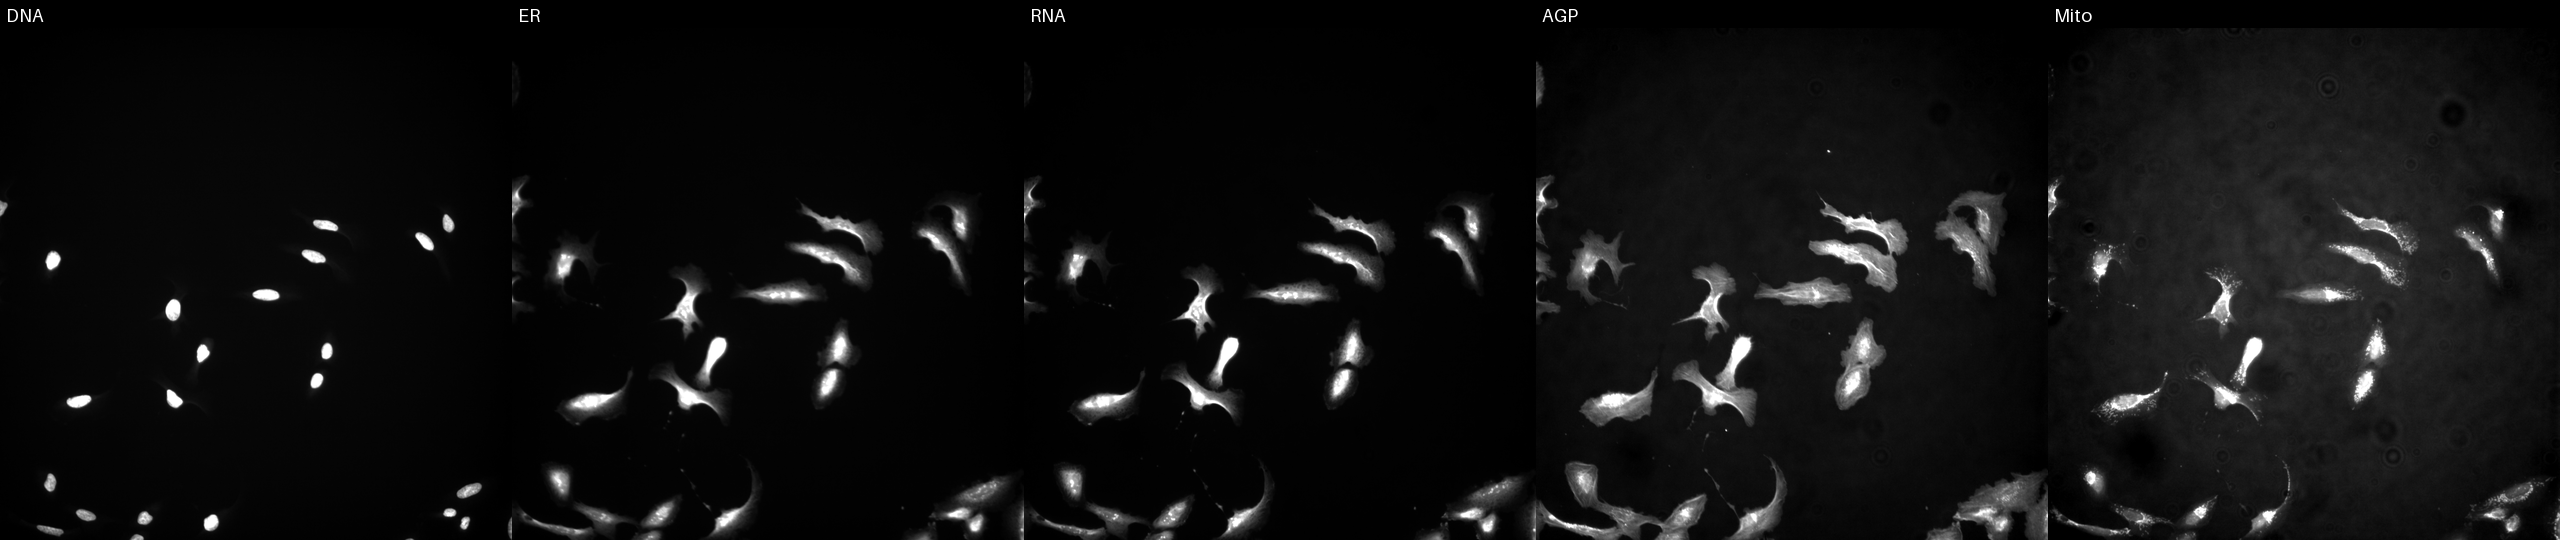
JUMP Cell Painting — ORF plate. U2OS cells untreated (empty-well control) (JUMP id JCP2022_999999). The five panels, left to right, show DNA, ER, RNA, AGP, and Mito. Source 4, plate BR00124784, well I02.